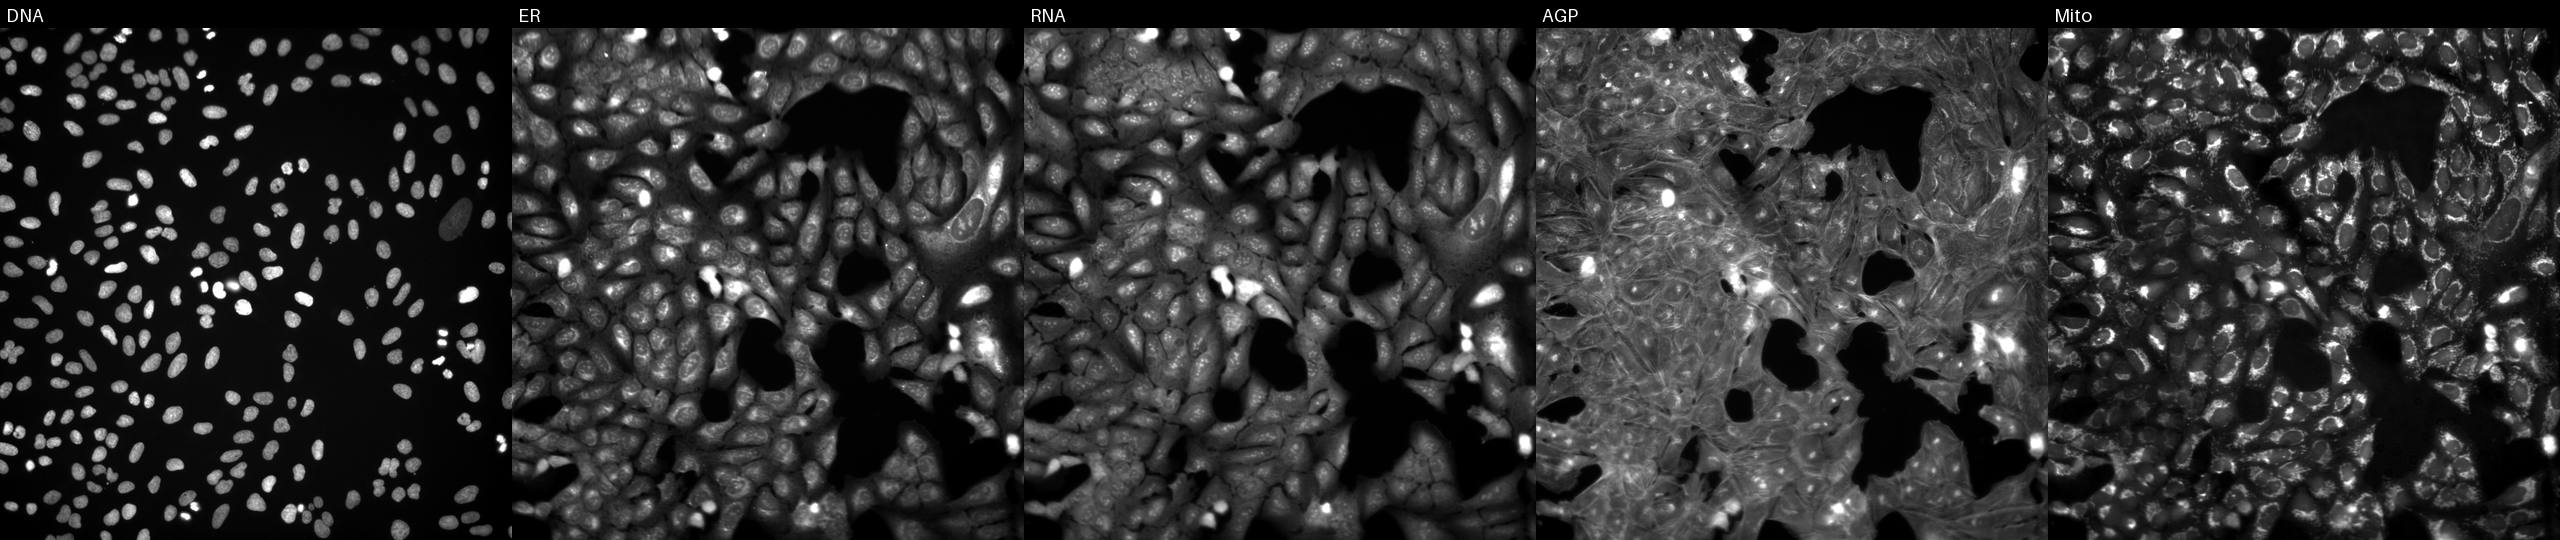
U2OS cells, Cell Painting assay, perturbed with a small-molecule compound (InChIKey NQDJXKOVJZTUJA-UHFFFAOYSA-N). Panels show, left to right, DNA (nuclei); ER (endoplasmic reticulum); RNA (nucleoli and cytoplasmic RNA); AGP (actin cytoskeleton, Golgi, and plasma membrane); Mito (mitochondria). Each panel is percentile-stretched 16-bit fluorescence.